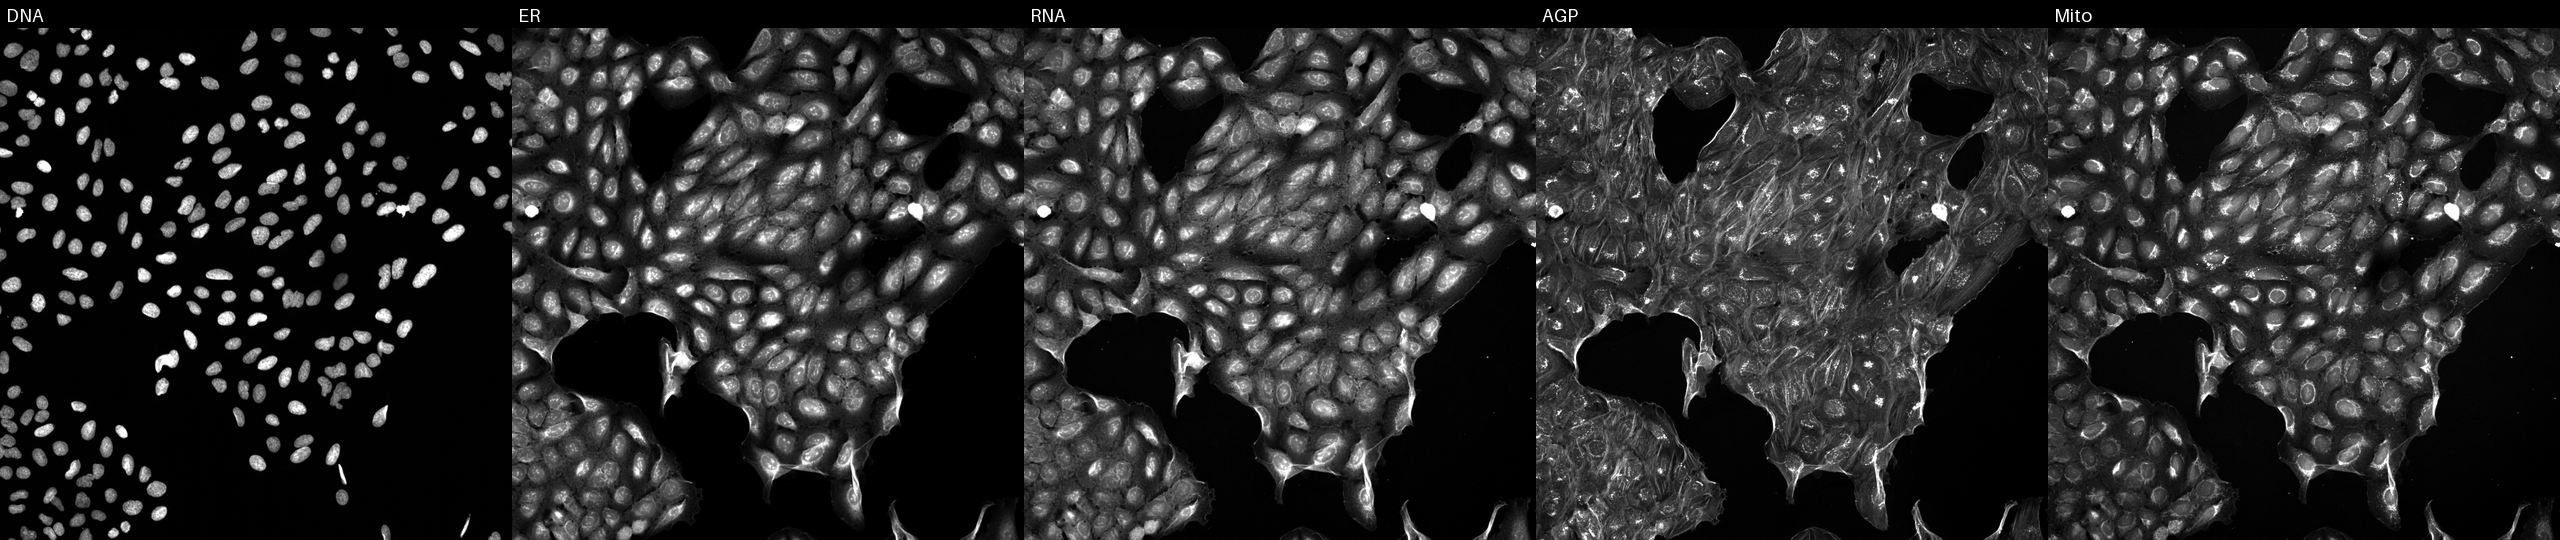
U2OS cells, Cell Painting assay, exposed to a small-molecule compound (InChIKey BKCZIKUIQAKVOR-UHFFFAOYSA-N) (JUMP id JCP2022_006877). Panels show, left to right, DNA (nuclei); ER (endoplasmic reticulum); RNA (nucleoli and cytoplasmic RNA); AGP (actin cytoskeleton, Golgi, and plasma membrane); Mito (mitochondria). Each panel is percentile-stretched 16-bit fluorescence.